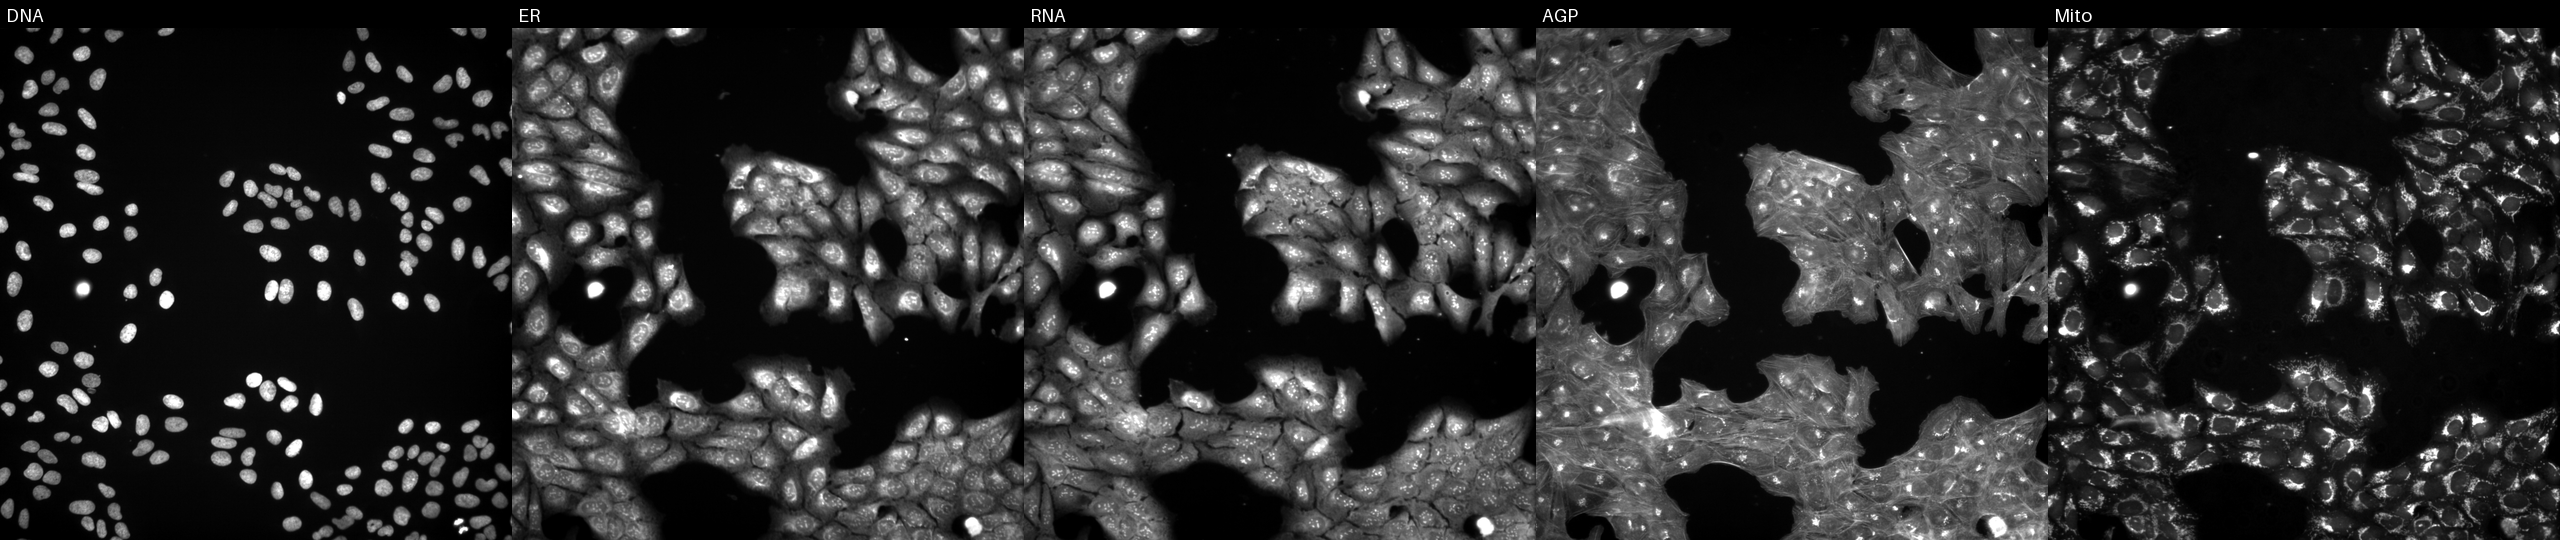
U2OS cells, Cell Painting assay, perturbed with a small-molecule compound (JUMP id JCP2022_032852). Channels (left→right): DNA (nuclei); ER (endoplasmic reticulum); RNA (nucleoli and cytoplasmic RNA); AGP (actin cytoskeleton, Golgi, and plasma membrane); Mito (mitochondria). Each panel is percentile-stretched 16-bit fluorescence.